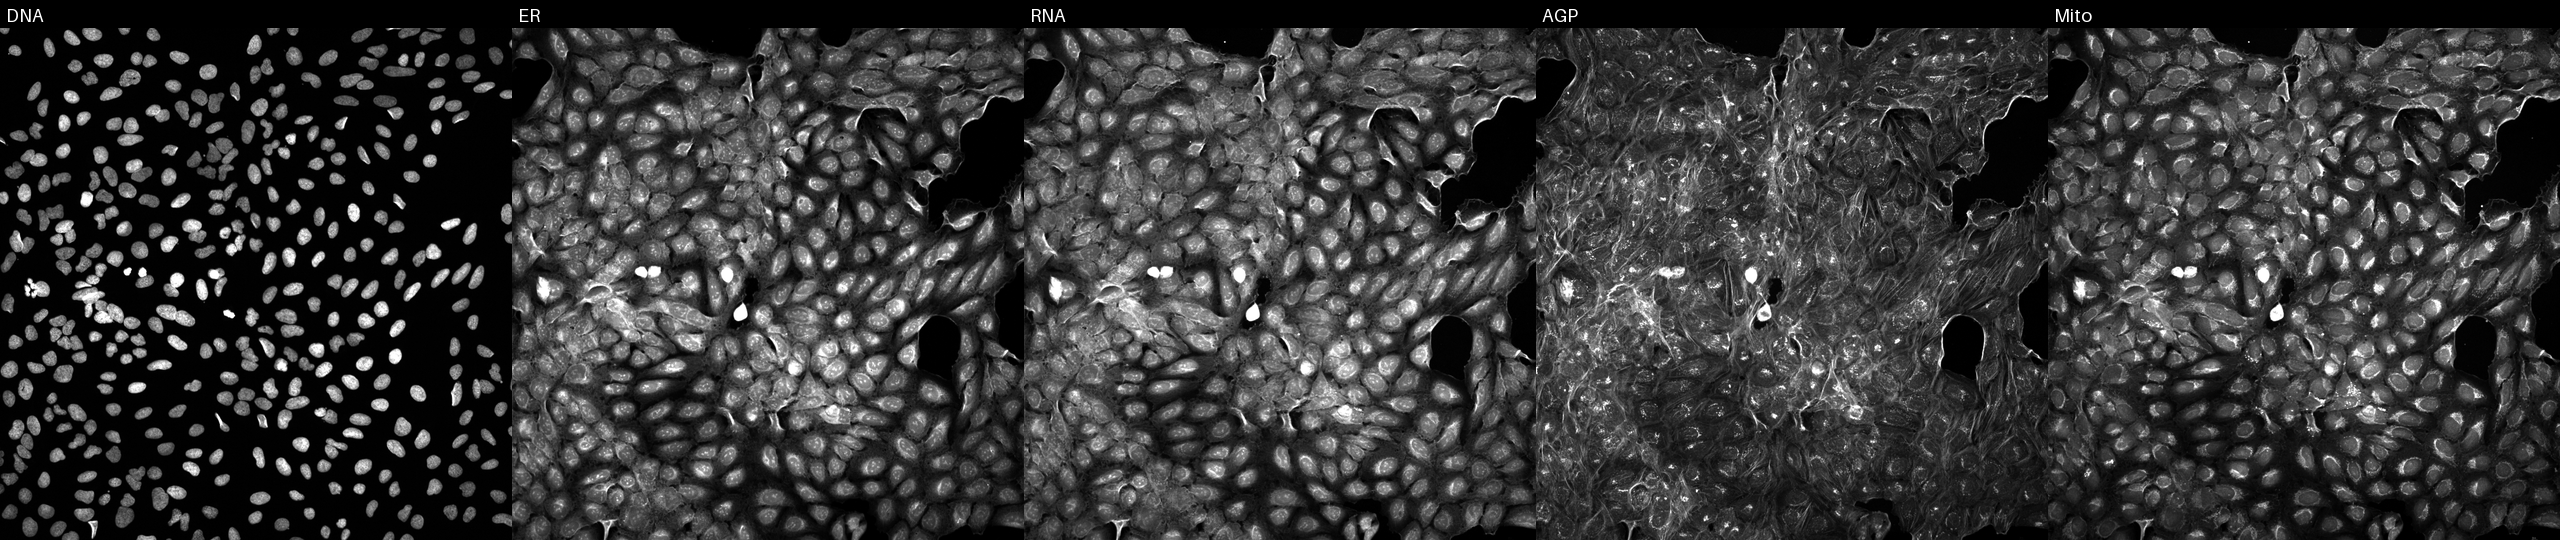
U2OS cells, Cell Painting assay, perturbed with a small-molecule compound (InChIKey KGHSFLVCQQQMLC-UHFFFAOYSA-N). The five panels, left to right, show Hoechst 33342, concanavalin A, SYTO 14, phalloidin and WGA, MitoTracker. Each panel is percentile-stretched 16-bit fluorescence. Source 5, plate APTJUM105, well M14.